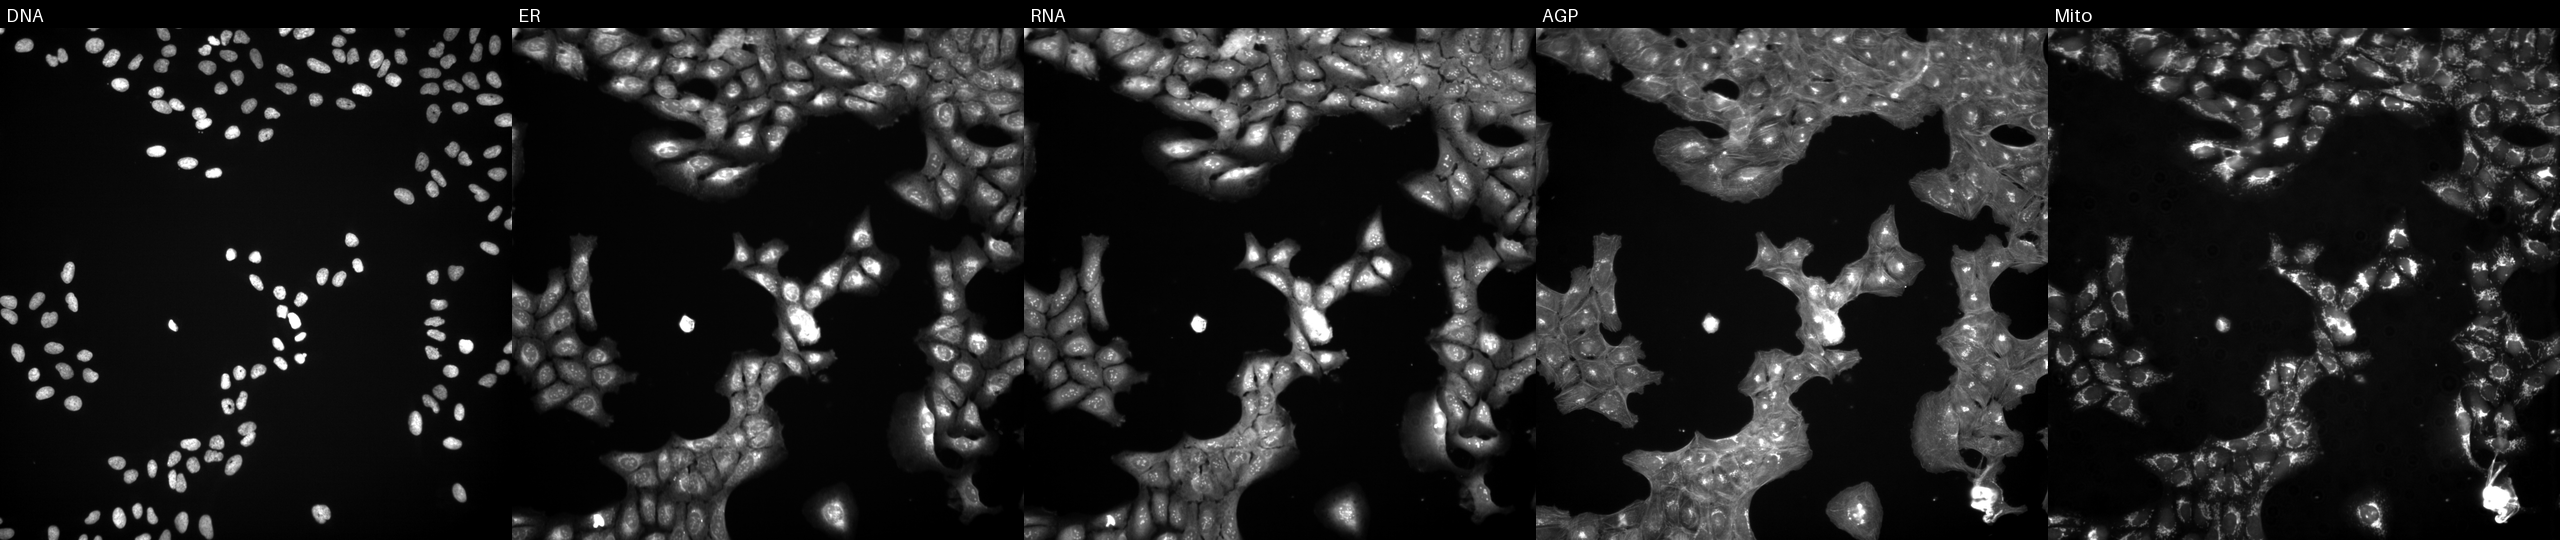
Five-channel Cell Painting image of U2OS cells perturbed with a small-molecule compound (InChIKey MEGVICCWCHRLMW-UHFFFAOYSA-N) [SMILES: O=S(=O)(c1ccc(Sc2nnc3ccccn23)nc1)N1CCOCC1]. The five panels, left to right, show DNA (nuclei); ER (endoplasmic reticulum); RNA (nucleoli and cytoplasmic RNA); AGP (actin cytoskeleton, Golgi, and plasma membrane); Mito (mitochondria).